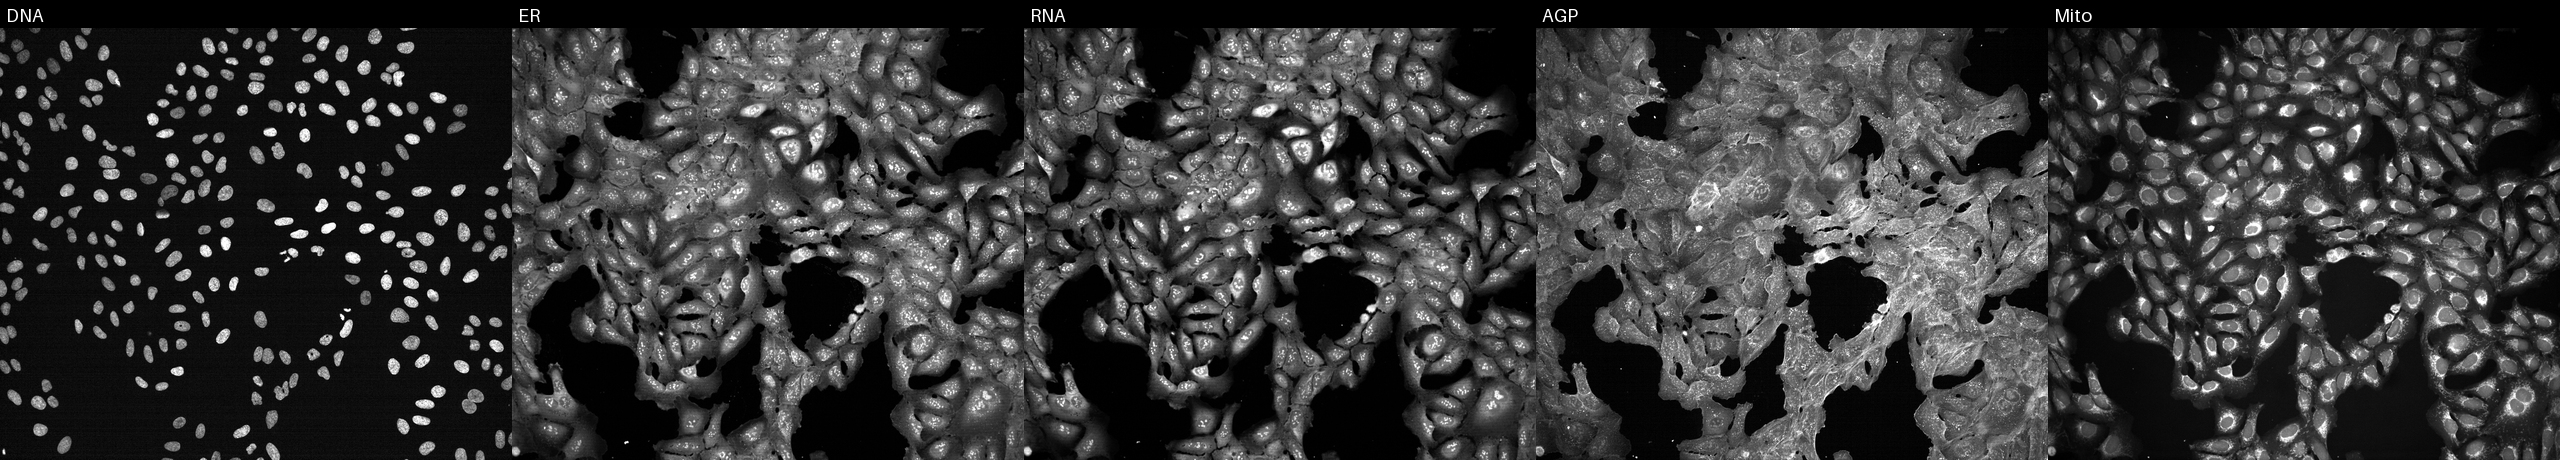
U2OS cells, Cell Painting assay, treated with a small-molecule compound (InChIKey OJLOPKGSLYJEMD-UHFFFAOYSA-N). Panels show, left to right, DNA, ER, RNA, AGP, and Mito. Each panel is percentile-stretched 16-bit fluorescence.